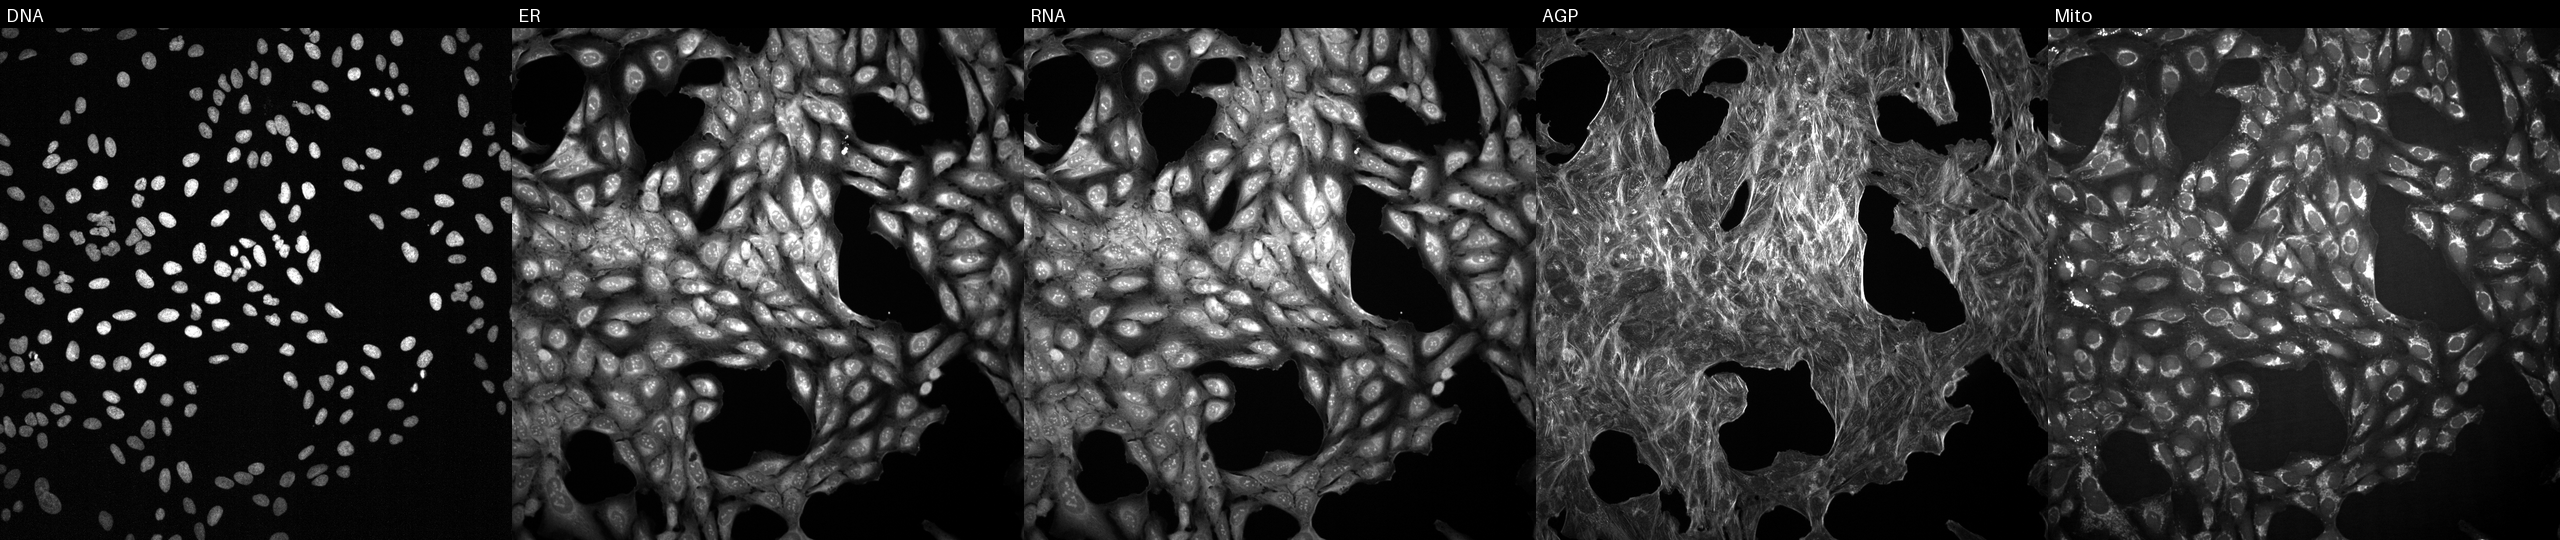
U2OS cells, Cell Painting assay, exposed to DMSO alone as a negative control. From left to right: Hoechst 33342, concanavalin A, SYTO 14, phalloidin and WGA, MitoTracker. Each panel is percentile-stretched 16-bit fluorescence.